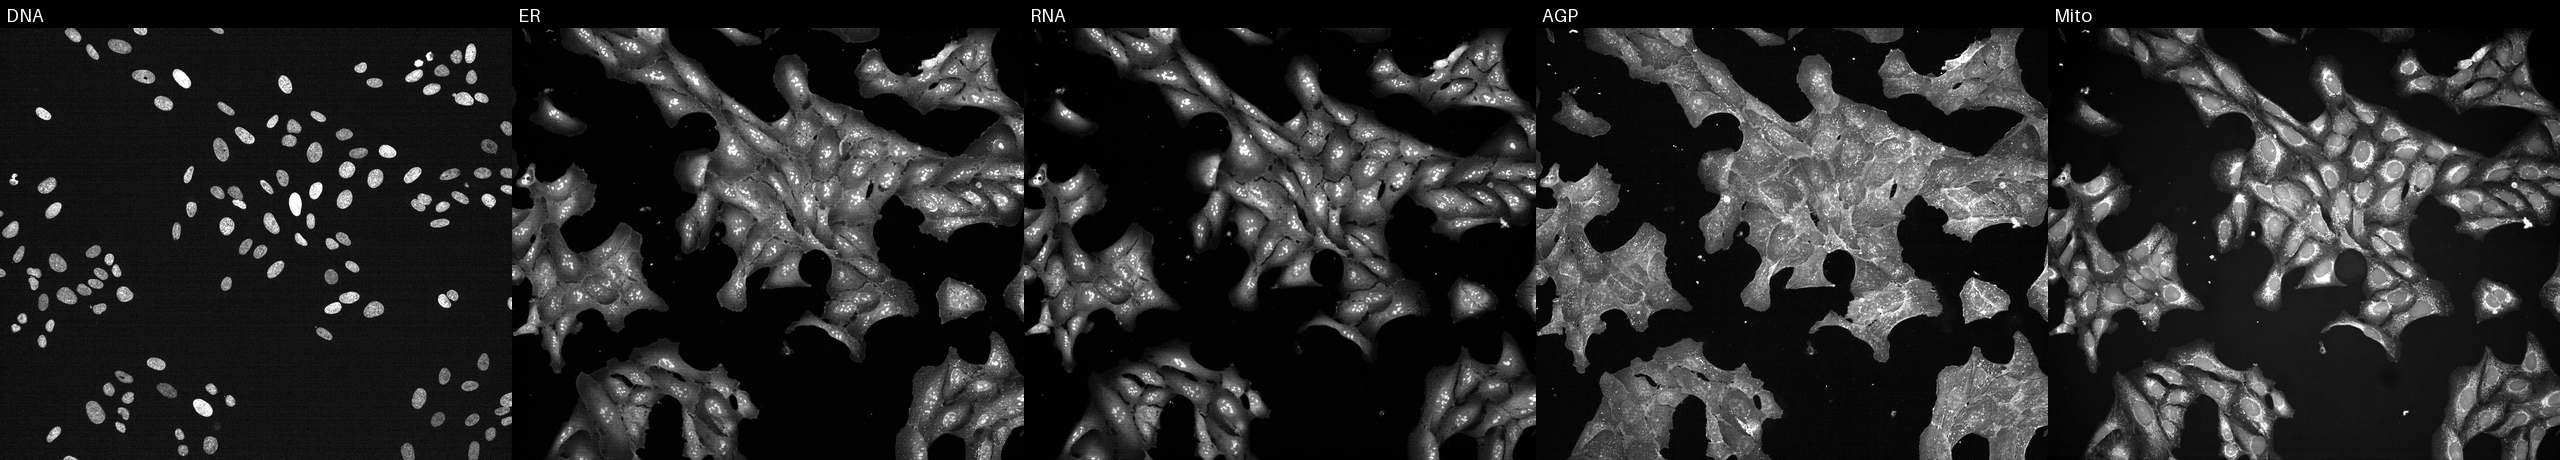
From left to right: DNA (nuclei); ER (endoplasmic reticulum); RNA (nucleoli and cytoplasmic RNA); AGP (actin cytoskeleton, Golgi, and plasma membrane); Mito (mitochondria). U2OS osteosarcoma cells treated with a small-molecule compound [SMILES: COc1cc2ncnc(Sc3nnc(C)s3)c2cc1OC] (JUMP id JCP2022_080150). Cell Painting assay, JUMP-CP dataset. Source 7, plate CP2-SC1-25, well B08.